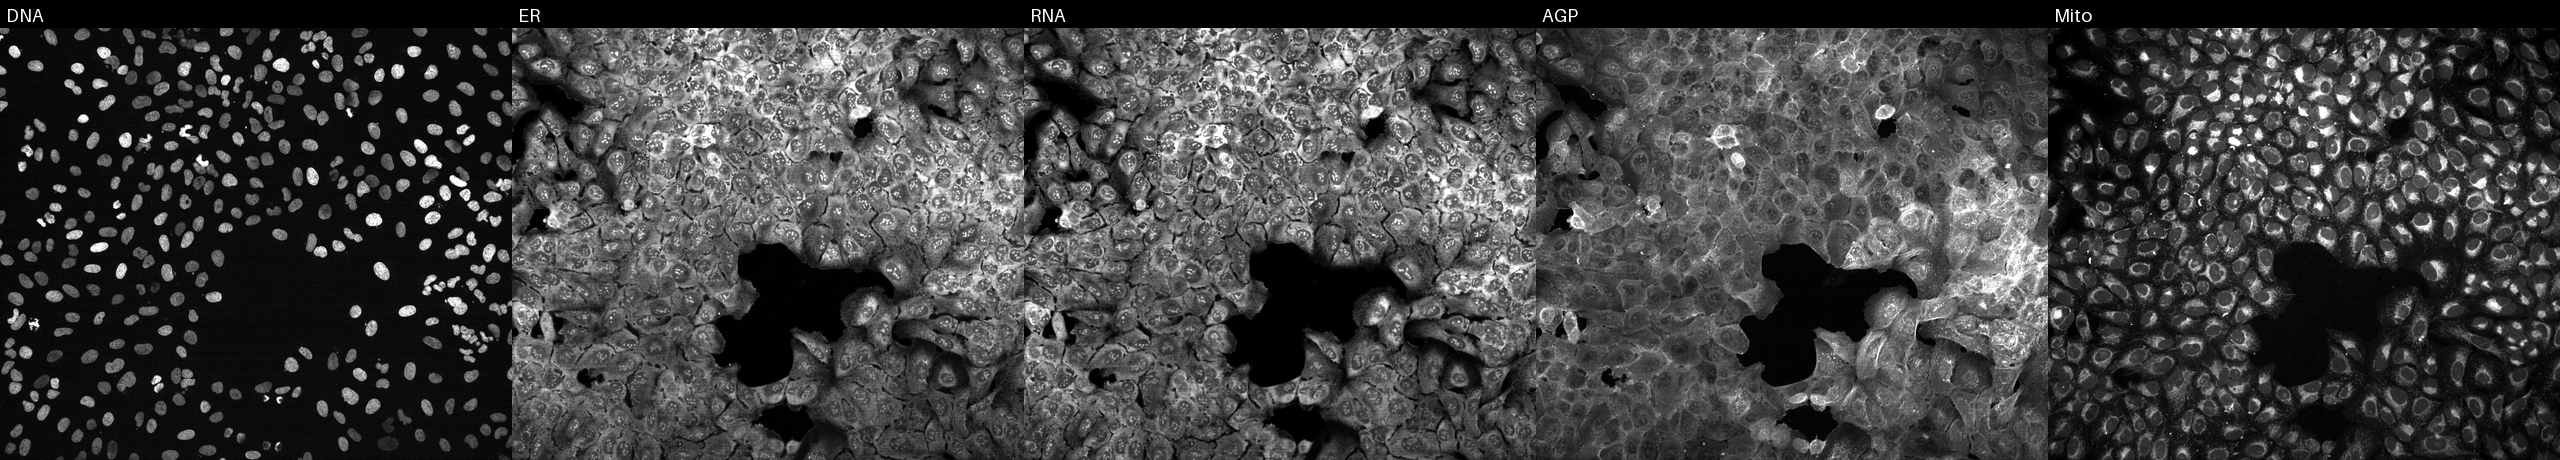
Five-channel Cell Painting image of U2OS cells following CRISPR knockout of POLK (JUMP id JCP2022_805334). Panels show, left to right, Hoechst 33342, concanavalin A, SYTO 14, phalloidin and WGA, MitoTracker. Source 13, plate CP-CC9-R2-01, well A21.